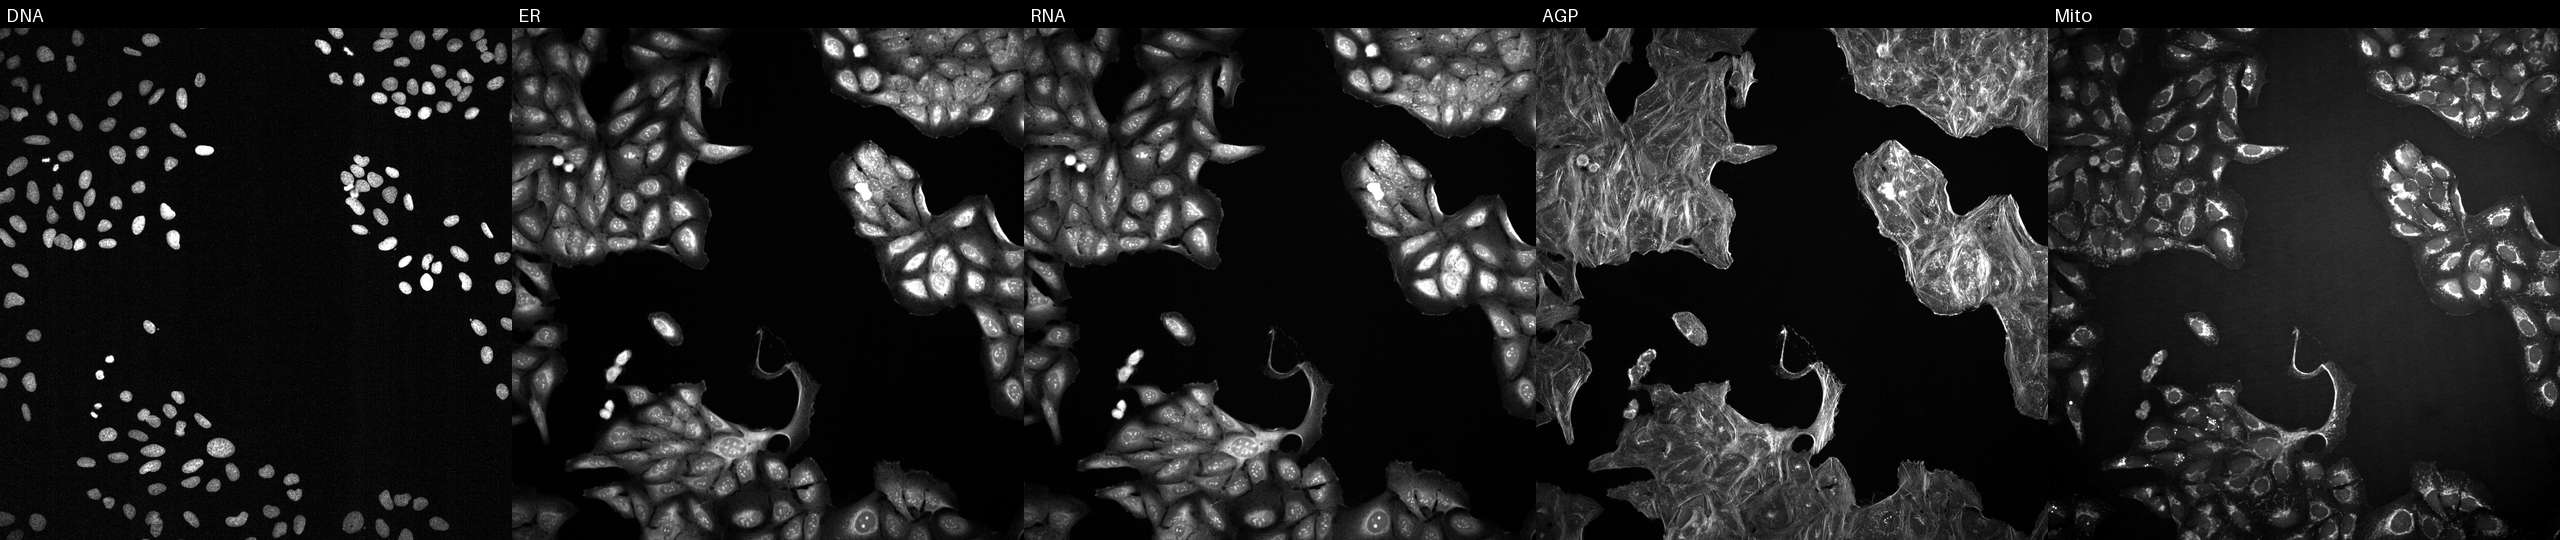
JUMP Cell Painting — TARGET2 plate. U2OS cells treated with DMSO vehicle only (negative control) (JUMP id JCP2022_033924). From left to right: Hoechst 33342, concanavalin A, SYTO 14, phalloidin and WGA, MitoTracker.